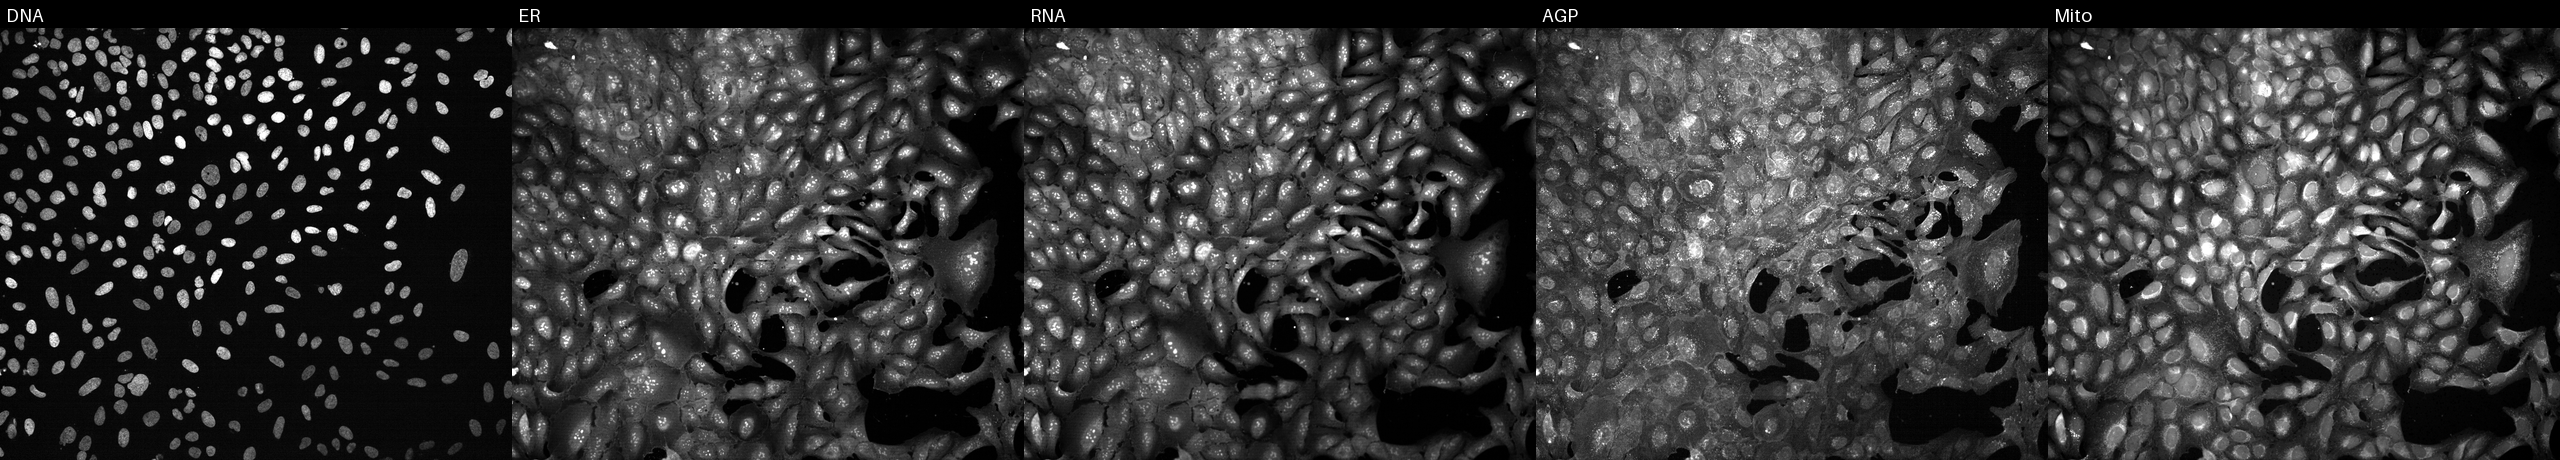
High-content fluorescence microscopy (Cell Painting). Cell line: U2OS. Perturbation: CRISPR-edited to disrupt LPO. The five panels, left to right, show DNA (nuclei); ER (endoplasmic reticulum); RNA (nucleoli and cytoplasmic RNA); AGP (actin cytoskeleton, Golgi, and plasma membrane); Mito (mitochondria).